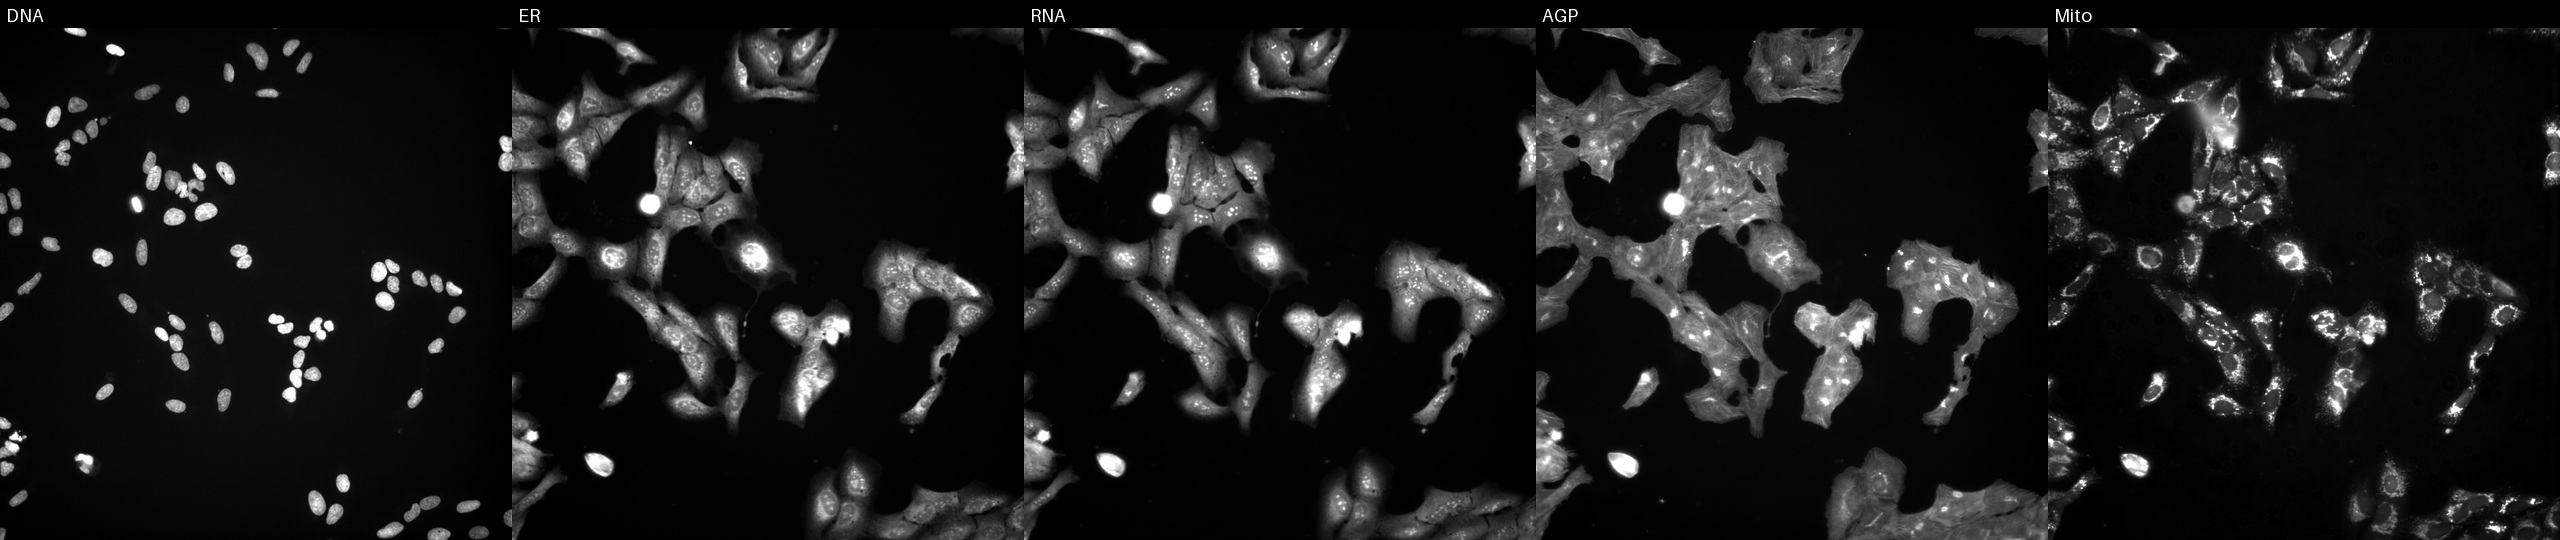
U2OS cells, Cell Painting assay, exposed to a small-molecule compound (InChIKey UTBOEBCWXGDOGI-UHFFFAOYSA-N) [SMILES: C=C(NC(=O)C(=C)NC(=O)c1csc(C2=NC3c4csc(n4)C4NC(=O)c5csc(n5)C(C(C)(O)C(C)O)NC(=O)C5CSC(=N5)C(=CC)NC(=O)C(C(C)O)NC(=O)c5csc(n5)C3(CC2)NC(=O)C(C)NC(=O)C(=C)NC(=O)C(C)NC(=O)C(C(C)CC)Nc2ccc3c(c2O)NC(=CC3C(C)O)C(=O)OC4C)n1)C(N)=O]. Channels (left→right): DNA, ER, RNA, AGP, and Mito. Each panel is percentile-stretched 16-bit fluorescence. Source 3, plate JCPQC051, well A12.